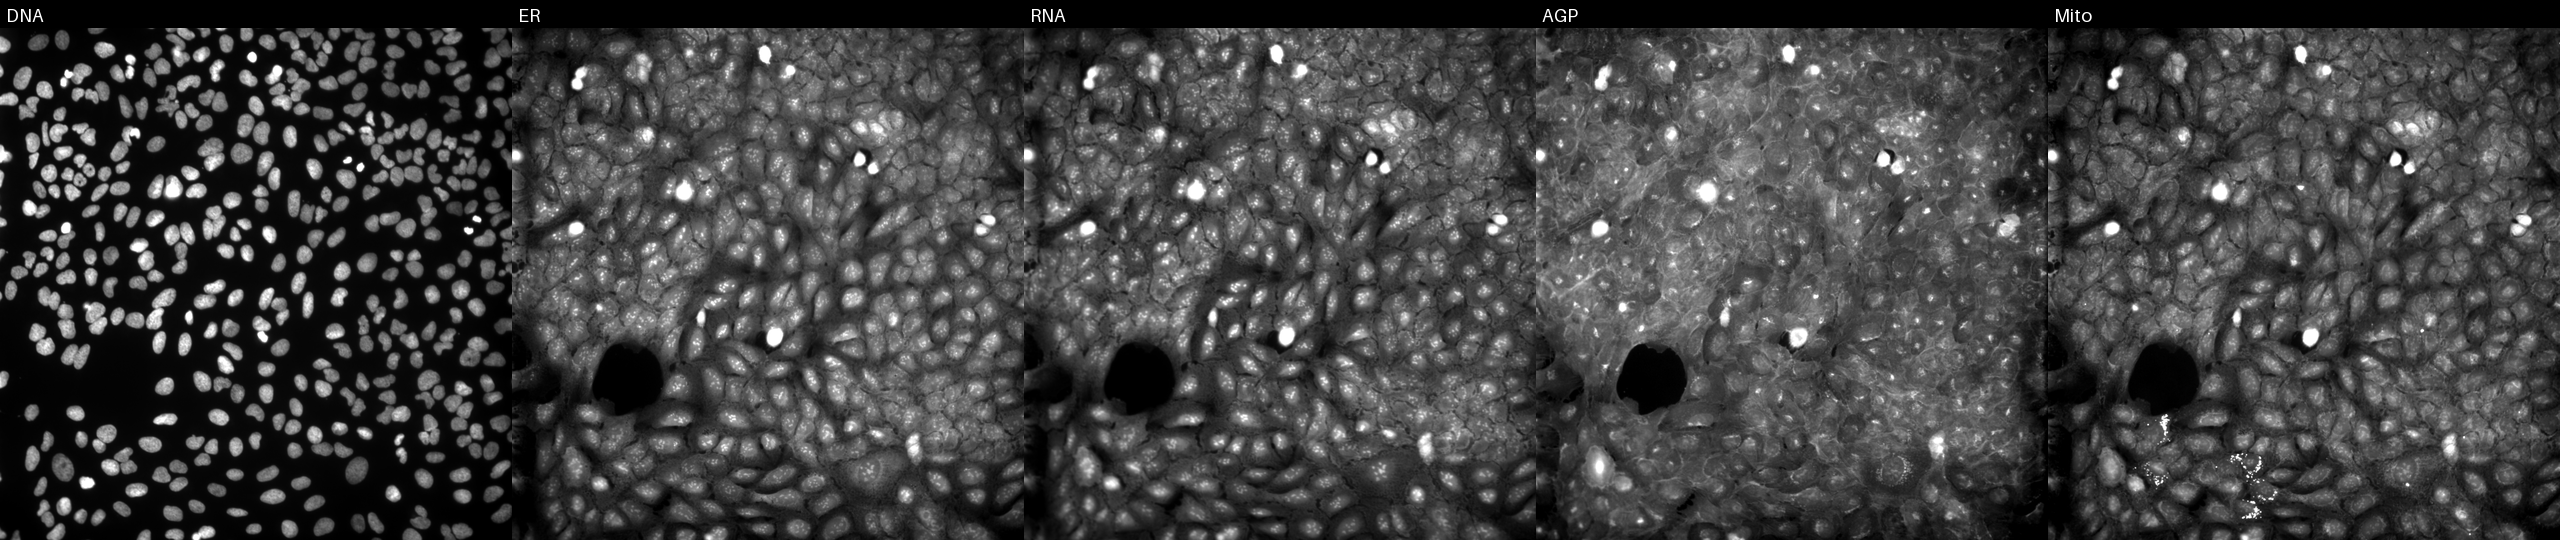
High-content fluorescence microscopy (Cell Painting). Cell line: U2OS. Perturbation: treated with a small-molecule compound (InChIKey YACQKMUQBPGLOY-UHFFFAOYSA-N). From left to right: DNA, ER, RNA, AGP, and Mito.